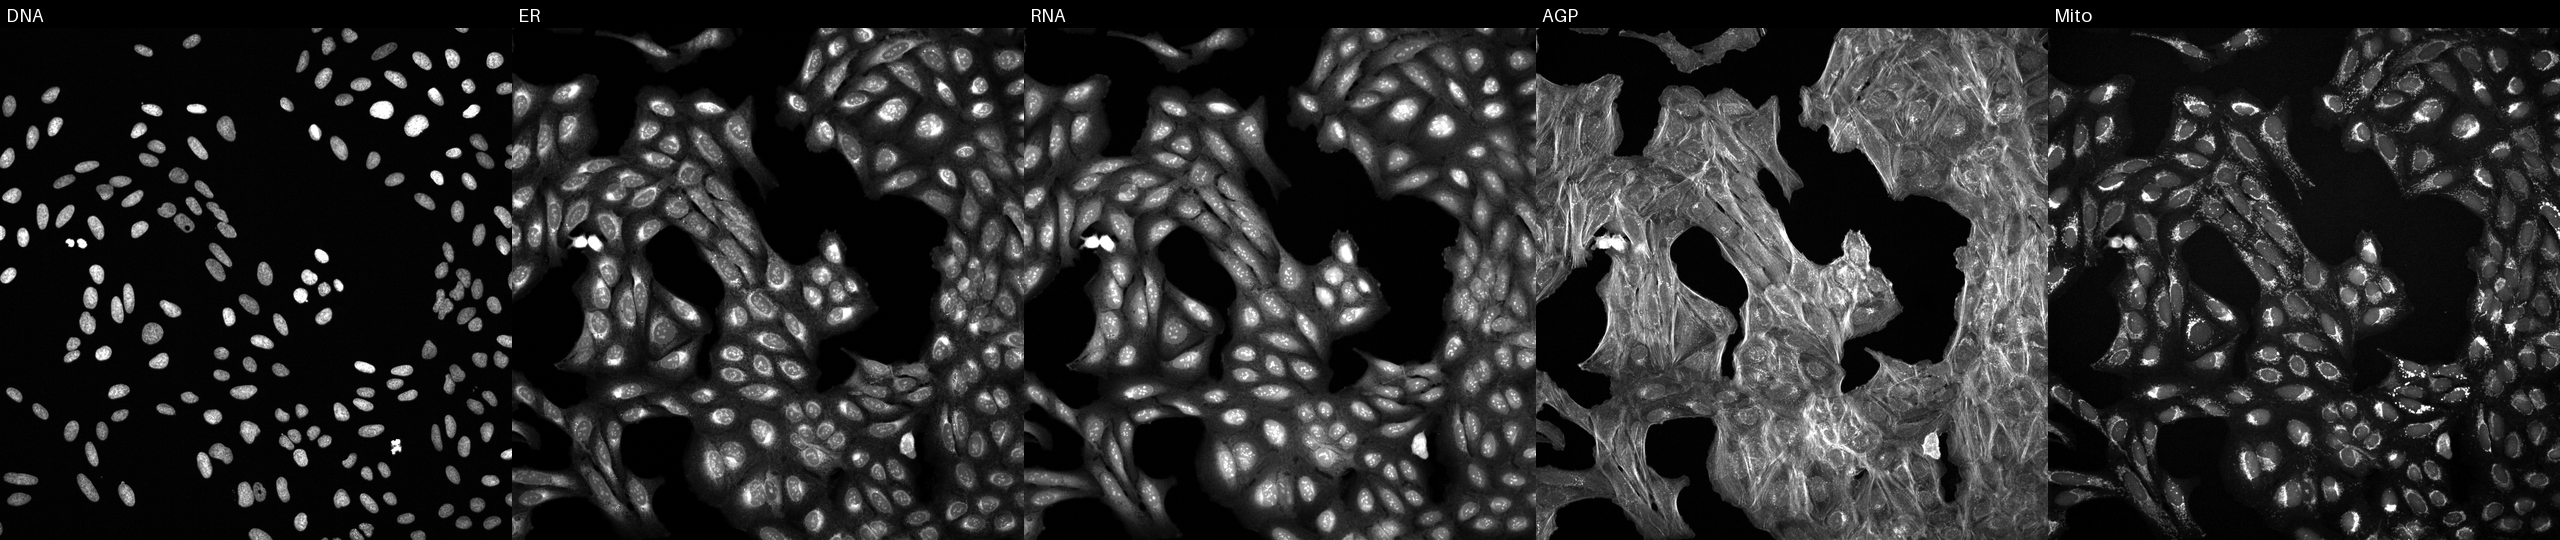
Five-channel Cell Painting image of U2OS cells perturbed with a small-molecule compound (InChIKey RFKUAODJKNAULR-UHFFFAOYSA-N) (JUMP id JCP2022_078023). Panels show, left to right, DNA, ER, RNA, AGP, and Mito.